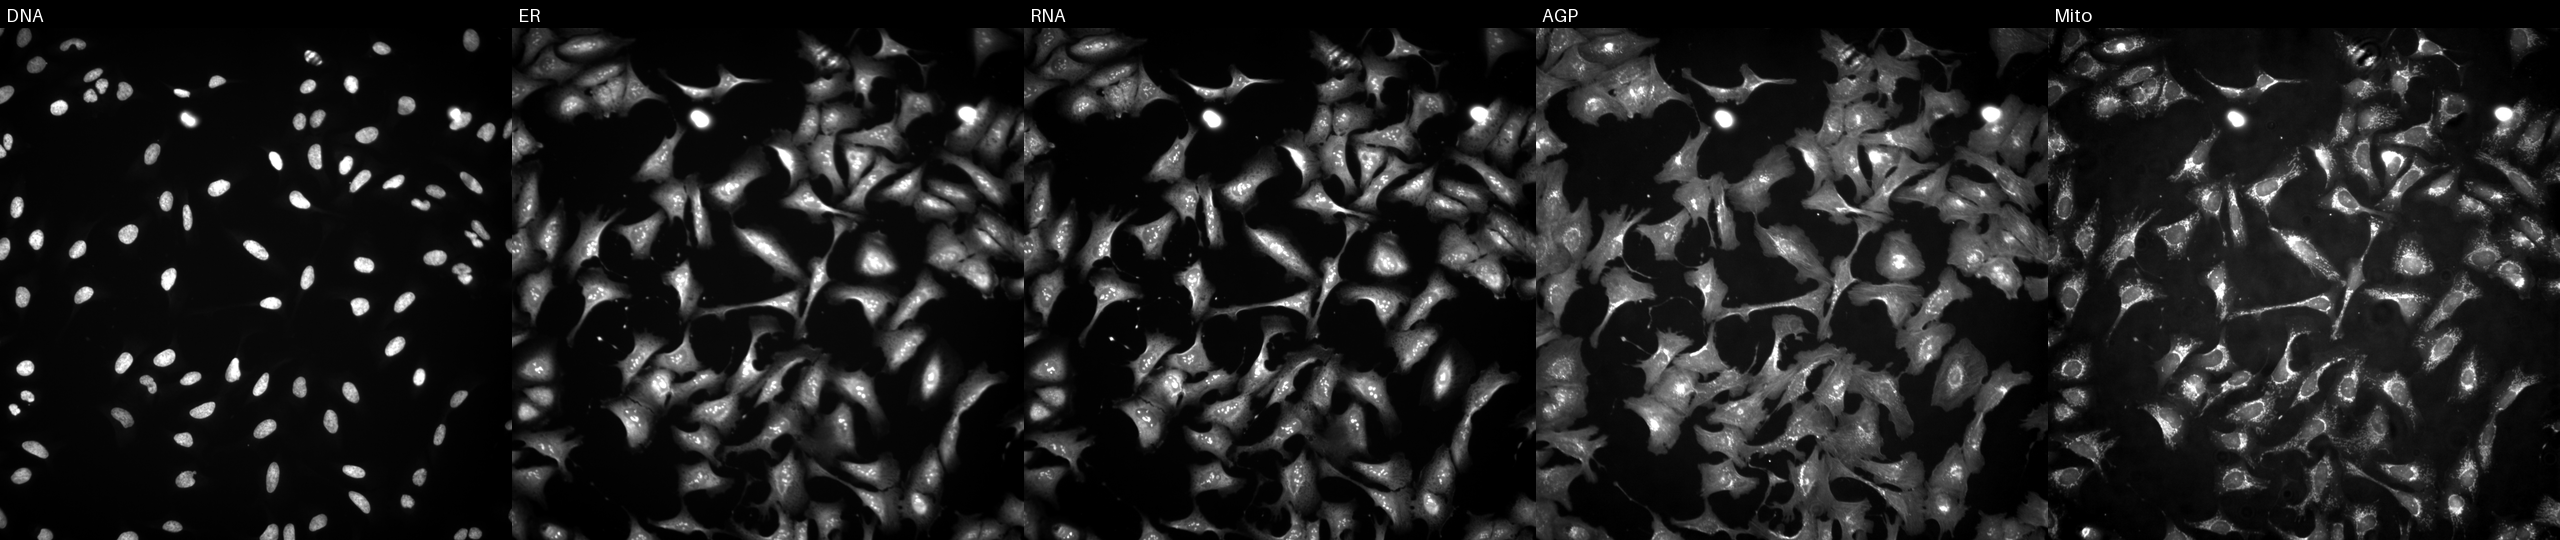
High-content fluorescence microscopy (Cell Painting). Cell line: U2OS. Perturbation: transduced with an ORF construct for DNMT3A (JUMP id JCP2022_900423). From left to right: DNA, ER, RNA, AGP, and Mito.